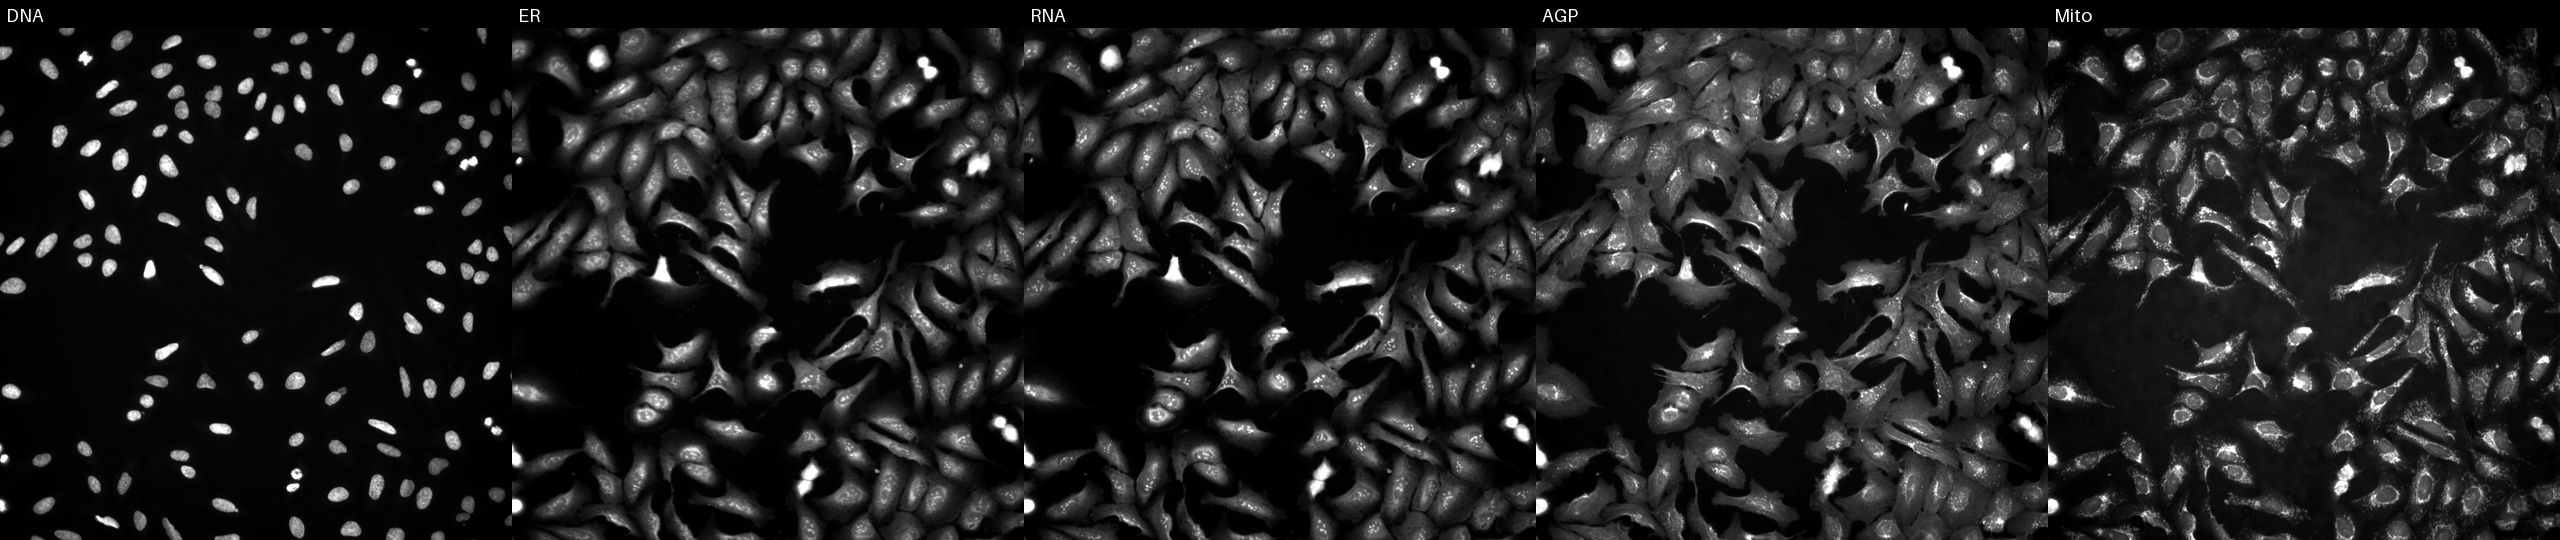
JUMP Cell Painting — ORF plate. U2OS cells overexpressing ADAT1 via ORF transduction (JUMP id JCP2022_902616). From left to right: DNA, ER, RNA, AGP, and Mito.